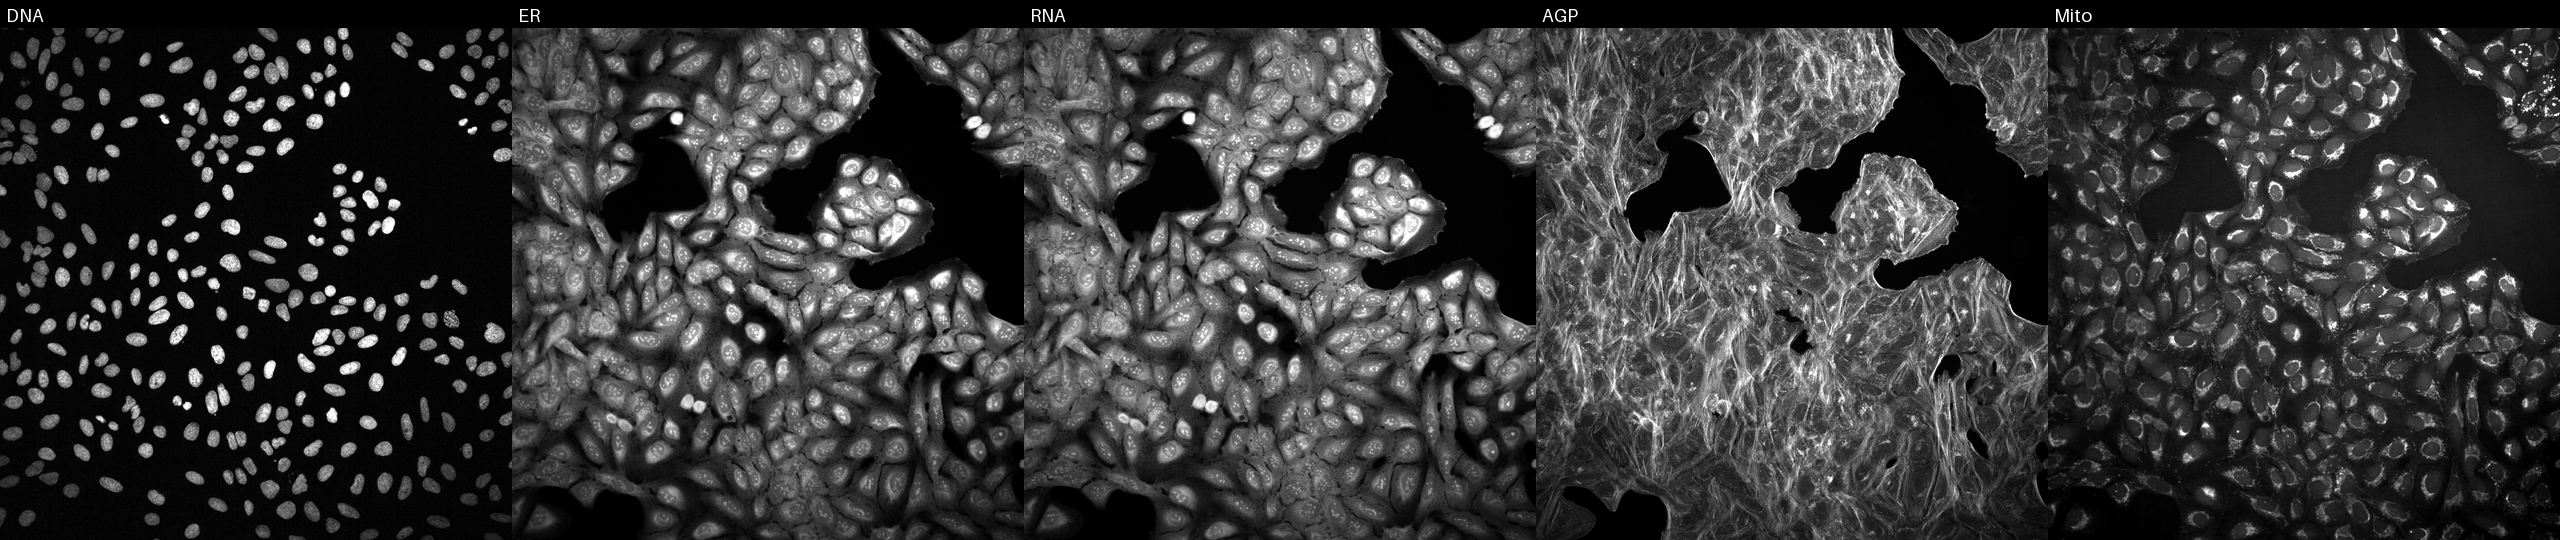
Channels (left→right): DNA (nuclei); ER (endoplasmic reticulum); RNA (nucleoli and cytoplasmic RNA); AGP (actin cytoskeleton, Golgi, and plasma membrane); Mito (mitochondria). U2OS osteosarcoma cells exposed to a small-molecule compound (InChIKey RLISXVRLGHZRET-UHFFFAOYSA-N) (JUMP id JCP2022_079111). Cell Painting assay, JUMP-CP dataset. Source 2, plate 1053601763, well G10.